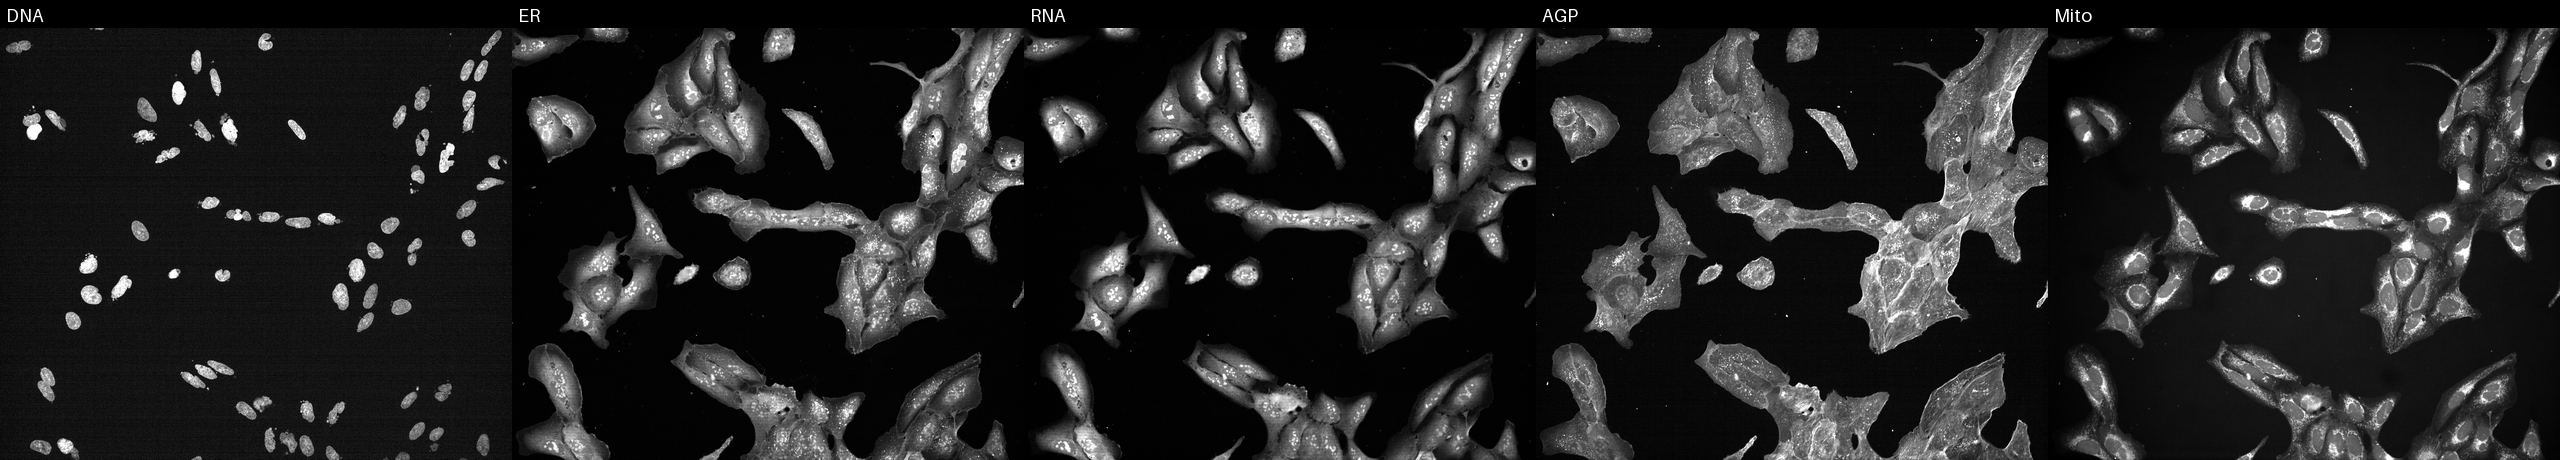
Panels show, left to right, DNA, ER, RNA, AGP, and Mito. U2OS osteosarcoma cells perturbed with a small-molecule compound. Cell Painting assay, JUMP-CP dataset.